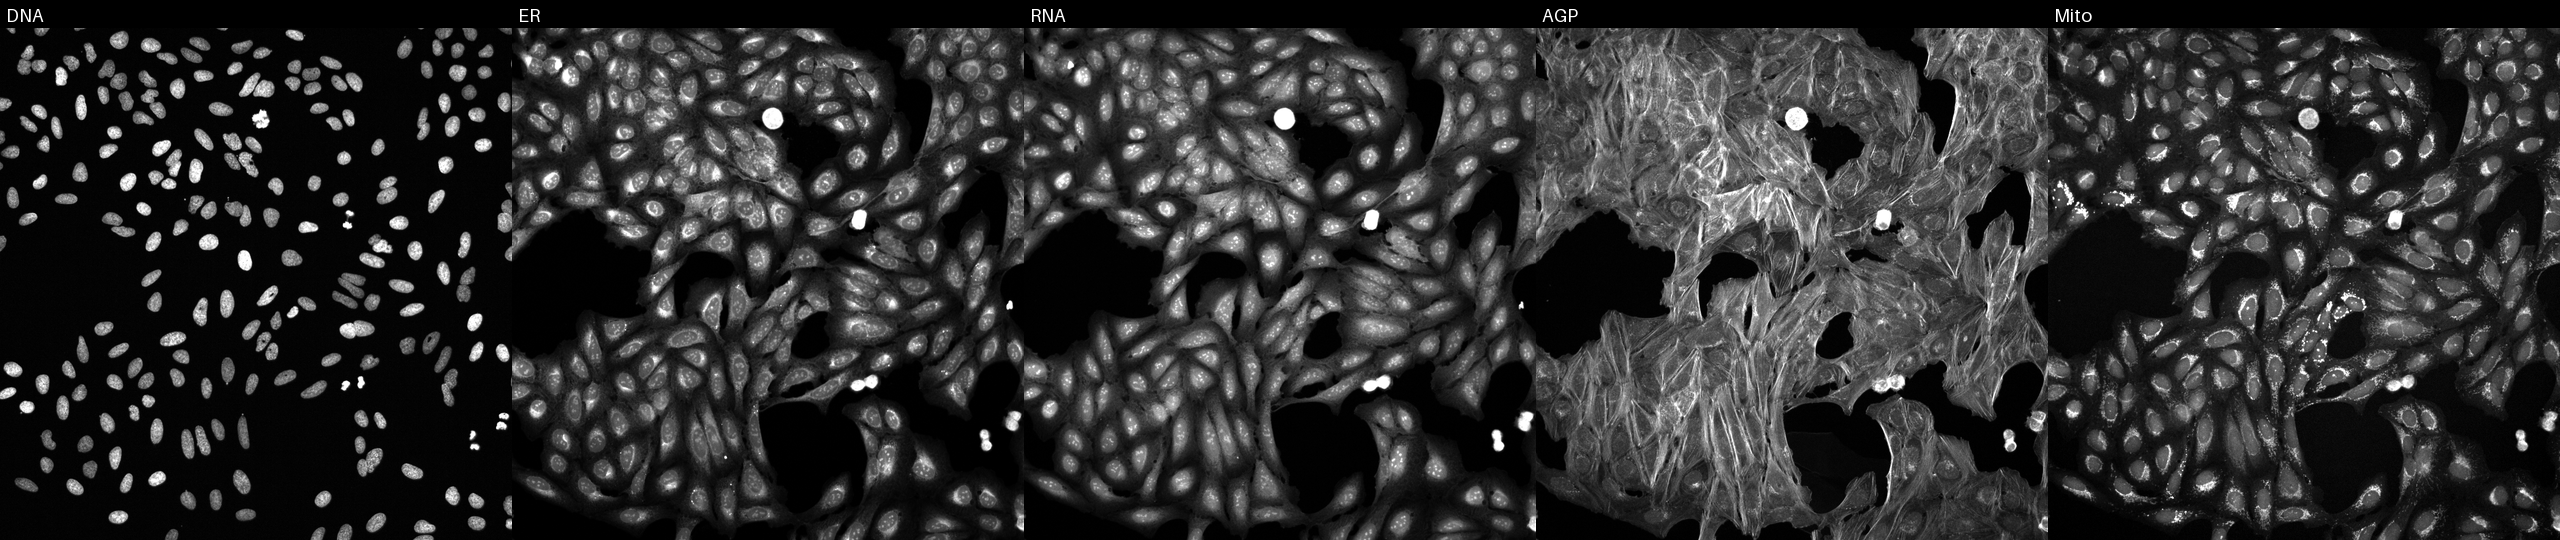
Five-channel Cell Painting image of U2OS cells treated with a small-molecule compound. From left to right: DNA, ER, RNA, AGP, and Mito.